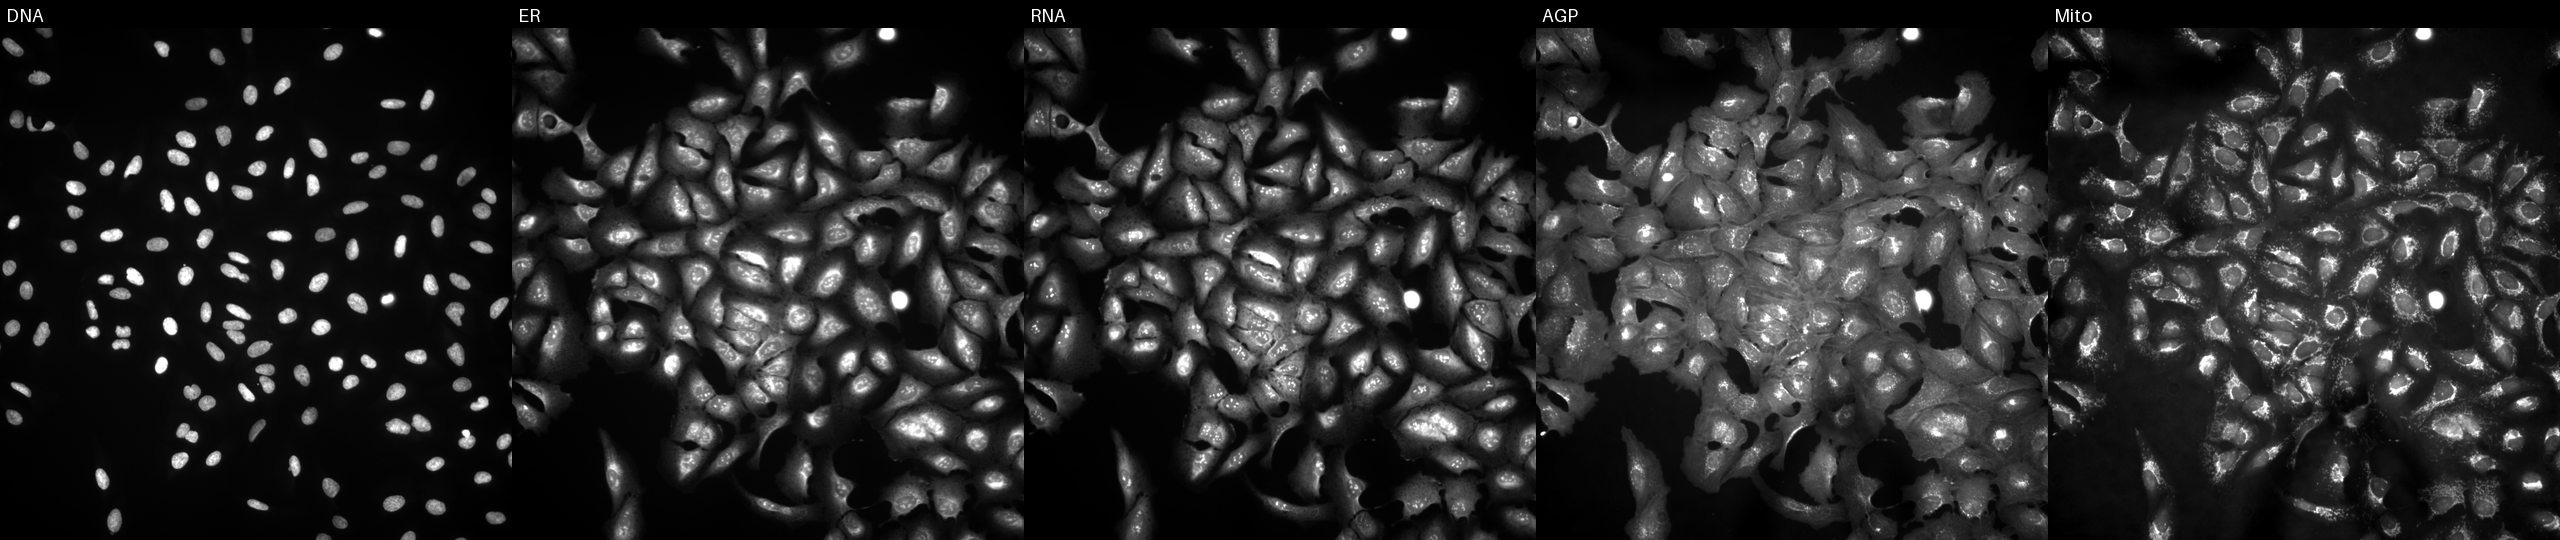
U2OS cells, Cell Painting assay, expressing LUCIFERASE (ORF negative control). The five panels, left to right, show Hoechst 33342, concanavalin A, SYTO 14, phalloidin and WGA, MitoTracker. Each panel is percentile-stretched 16-bit fluorescence. Source 4, plate BR00121543, well D11.